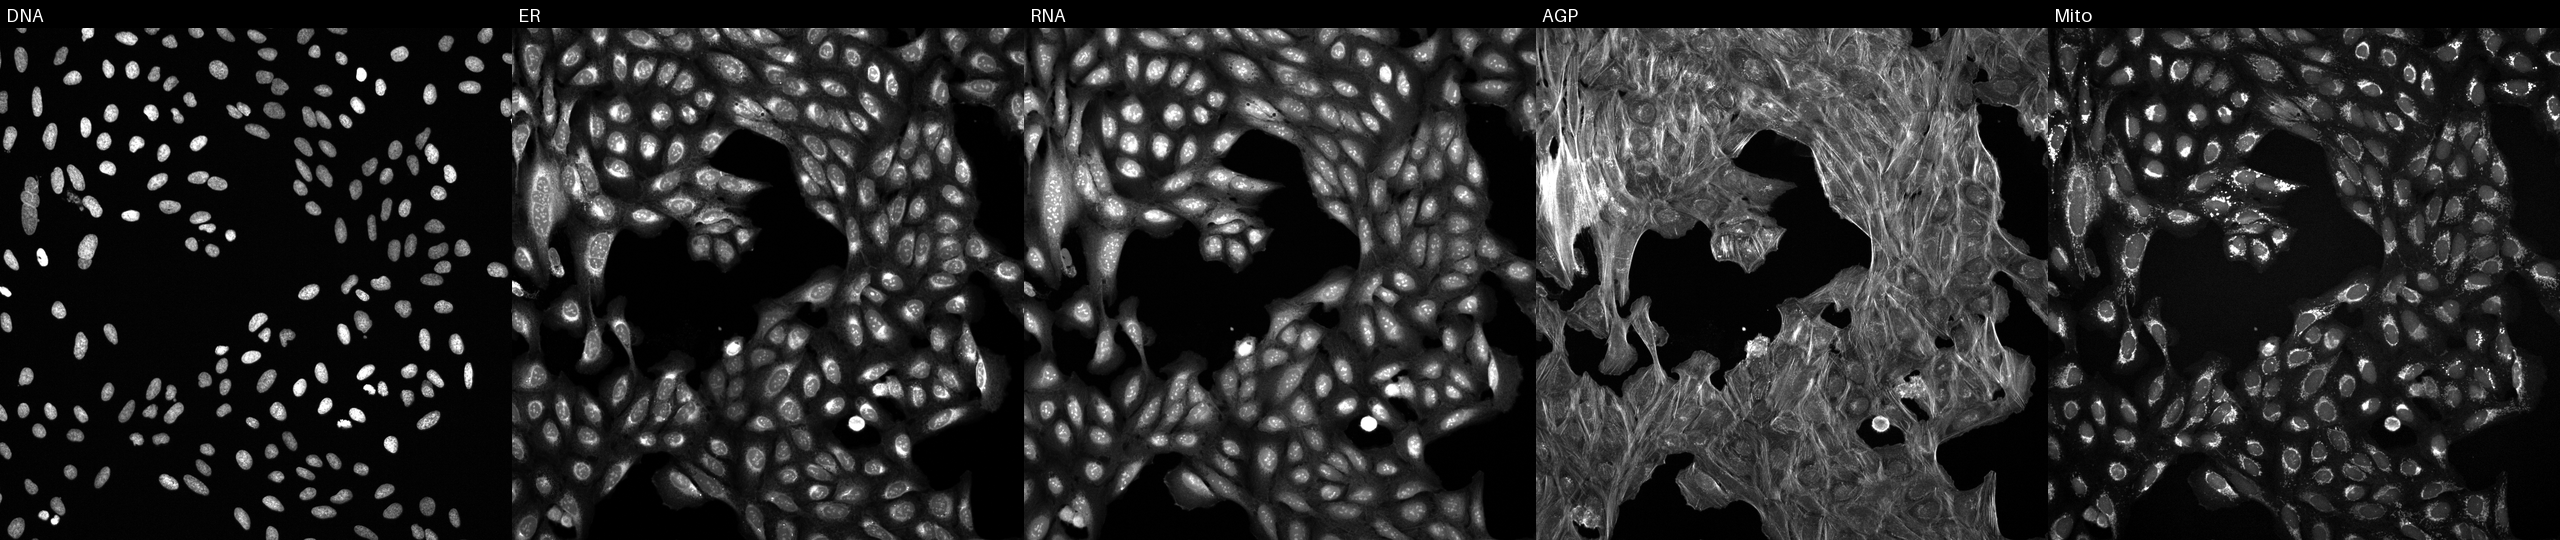
U2OS cells, Cell Painting assay, exposed to a small-molecule compound (InChIKey FEKSZCUNRPSVRF-UHFFFAOYSA-N) (JUMP id JCP2022_020123). Panels show, left to right, Hoechst 33342, concanavalin A, SYTO 14, phalloidin and WGA, MitoTracker. Each panel is percentile-stretched 16-bit fluorescence.